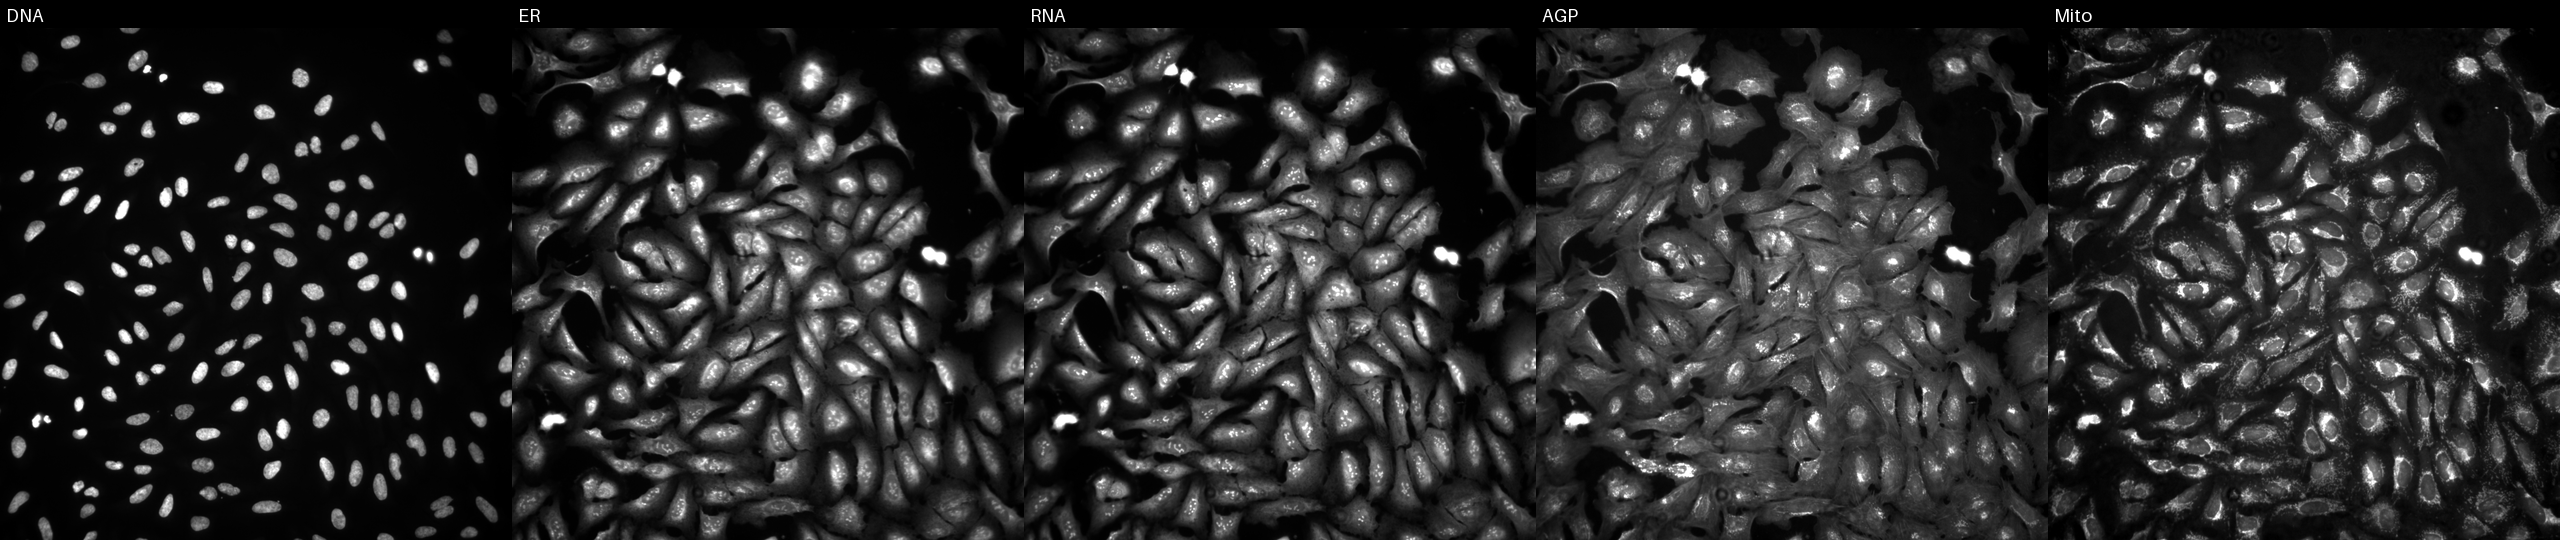
From left to right: DNA, ER, RNA, AGP, and Mito. U2OS osteosarcoma cells in an empty control well (no perturbation) (JUMP id JCP2022_999999). Cell Painting assay, JUMP-CP dataset. Source 4, plate BR00124787, well P22.